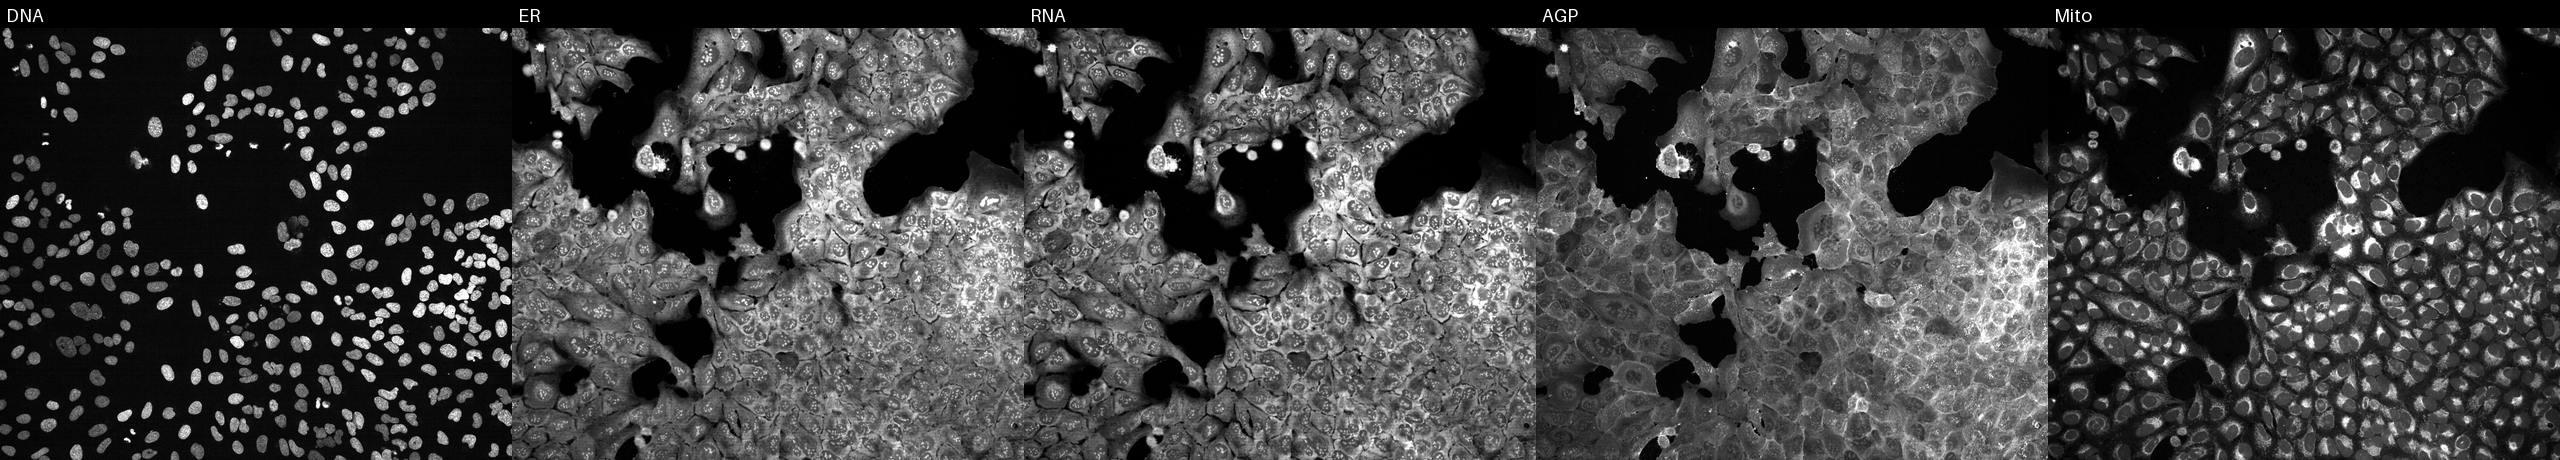
Channels (left→right): DNA (nuclei); ER (endoplasmic reticulum); RNA (nucleoli and cytoplasmic RNA); AGP (actin cytoskeleton, Golgi, and plasma membrane); Mito (mitochondria). U2OS osteosarcoma cells CRISPR-edited to disrupt ZNF367 (JUMP id JCP2022_807888). Cell Painting assay, JUMP-CP dataset.